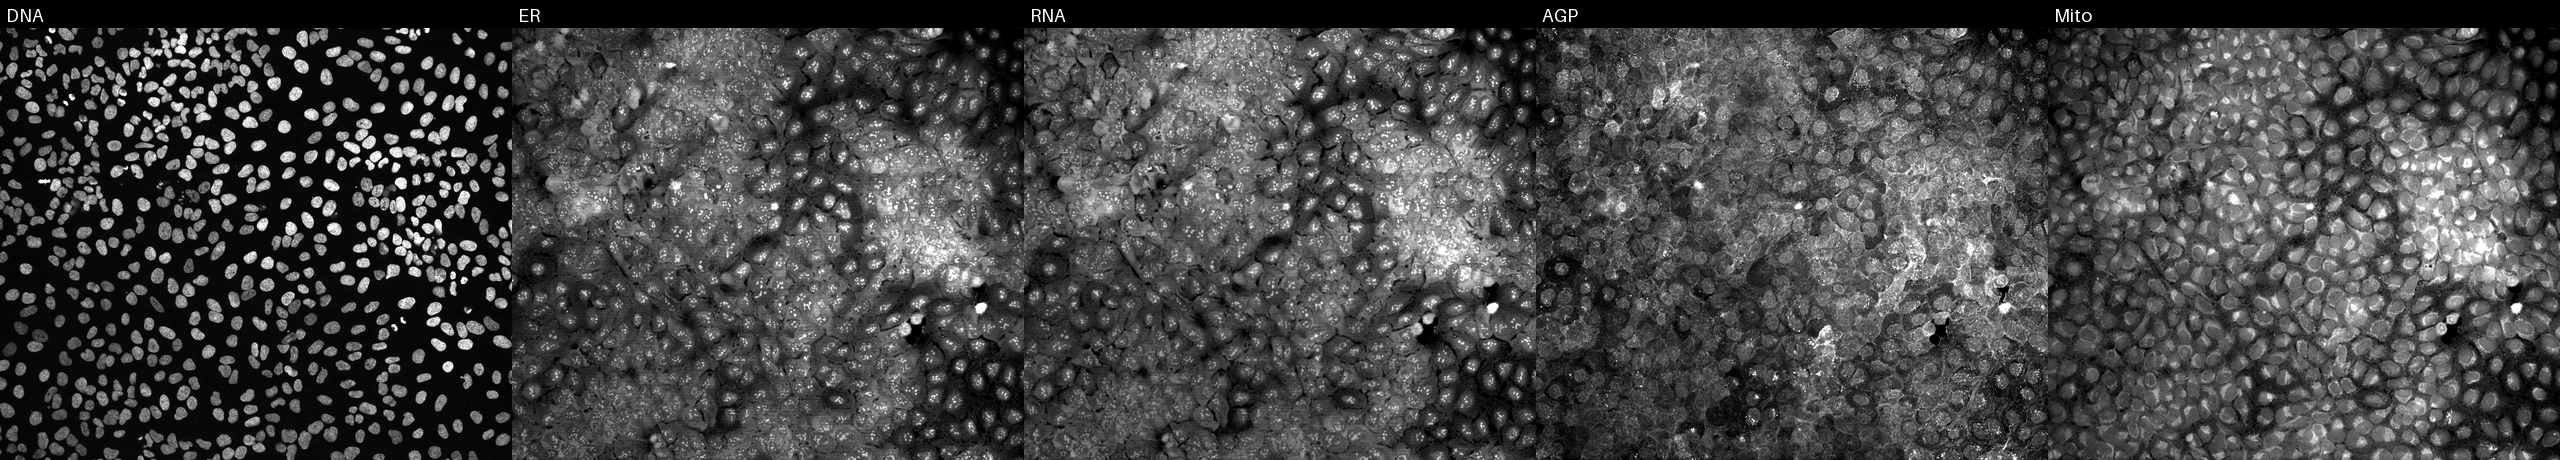
High-content fluorescence microscopy (Cell Painting). Cell line: U2OS. Perturbation: with no CRISPR guide (negative control) (JUMP id JCP2022_800001). Channels (left→right): Hoechst 33342, concanavalin A, SYTO 14, phalloidin and WGA, MitoTracker.